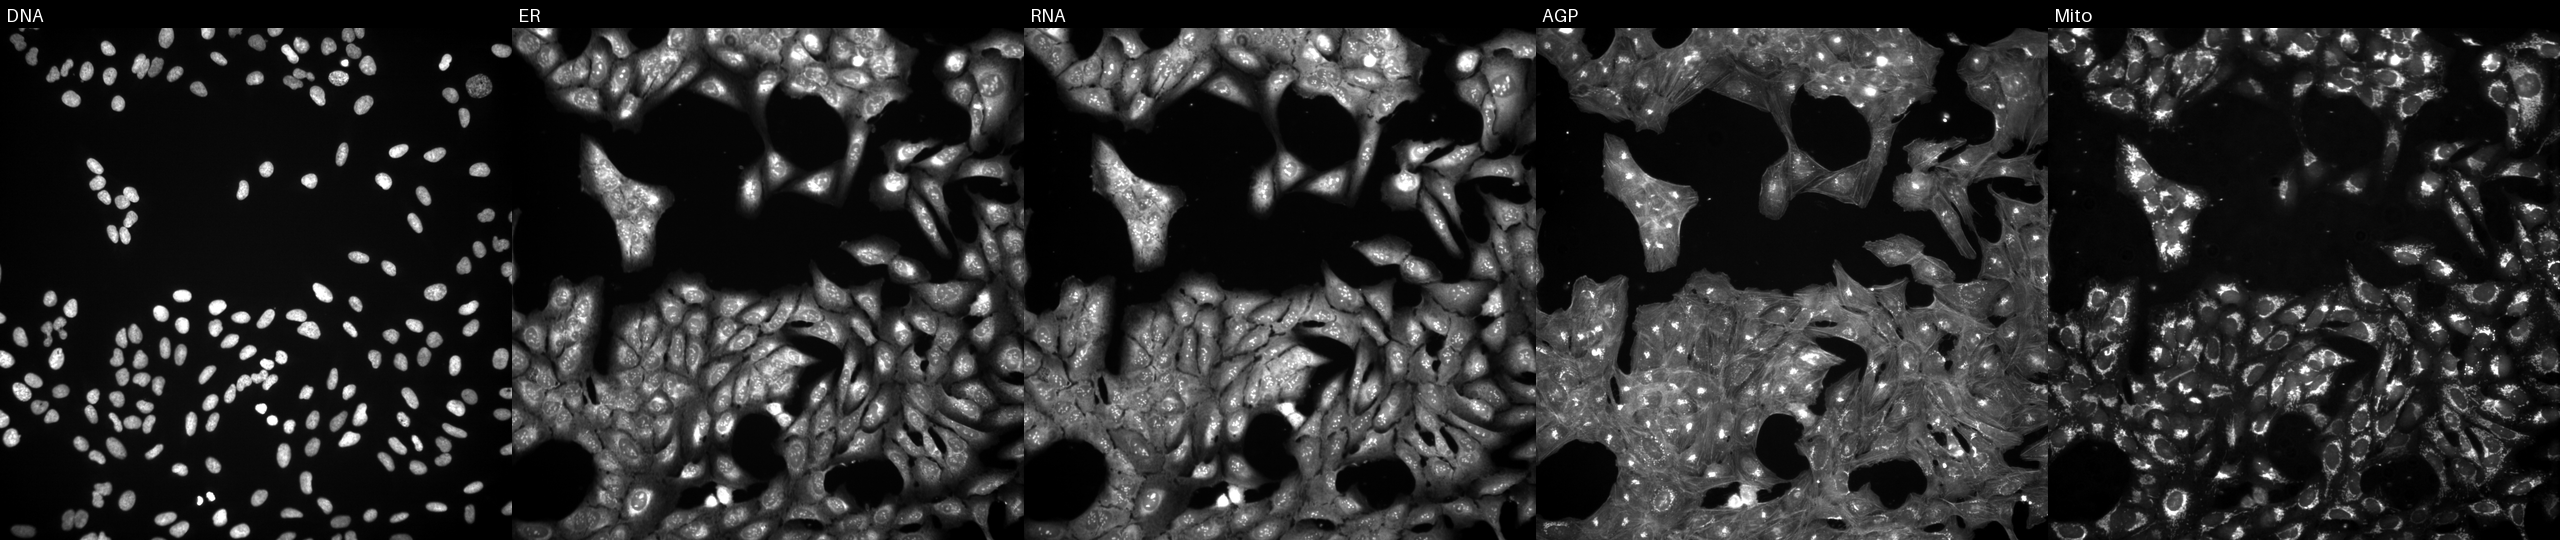
The five panels, left to right, show Hoechst 33342, concanavalin A, SYTO 14, phalloidin and WGA, MitoTracker. U2OS osteosarcoma cells treated with a small-molecule compound [SMILES: OC1CN2CCC(O)C2C(O)C1O] (JUMP id JCP2022_039116). Cell Painting assay, JUMP-CP dataset. Source 3, plate JCPQC052, well N21.